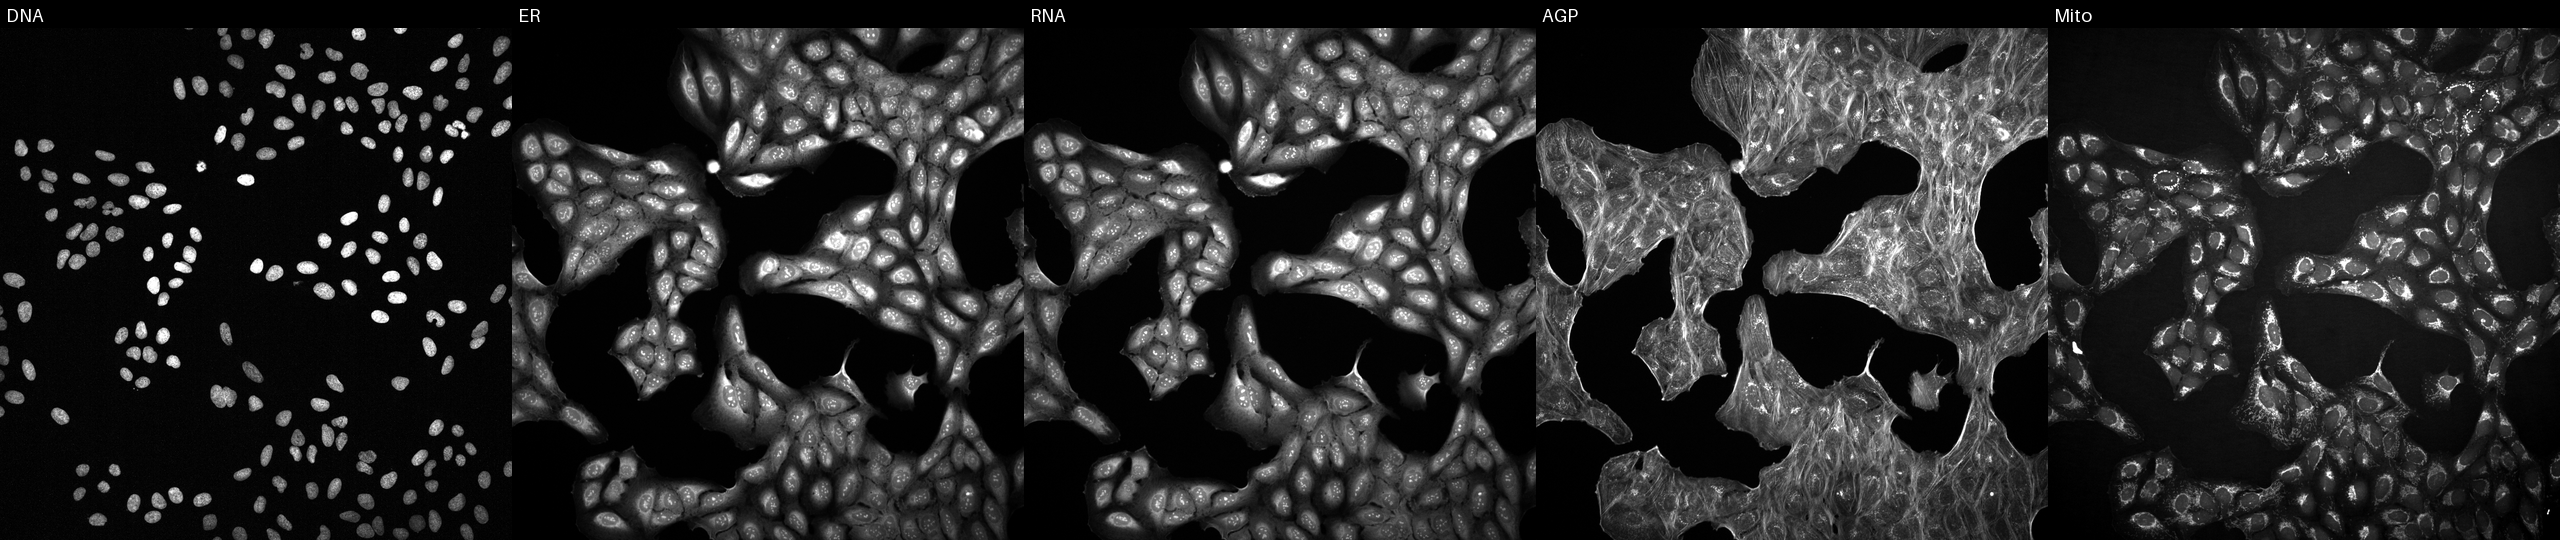
This image strip shows the five Cell Painting channels for a single field of U2OS cells with an unidentified perturbation (not annotated in JUMP metadata). From left to right: DNA (nuclei); ER (endoplasmic reticulum); RNA (nucleoli and cytoplasmic RNA); AGP (actin cytoskeleton, Golgi, and plasma membrane); Mito (mitochondria). Source 2, plate 1053601756, well B13.